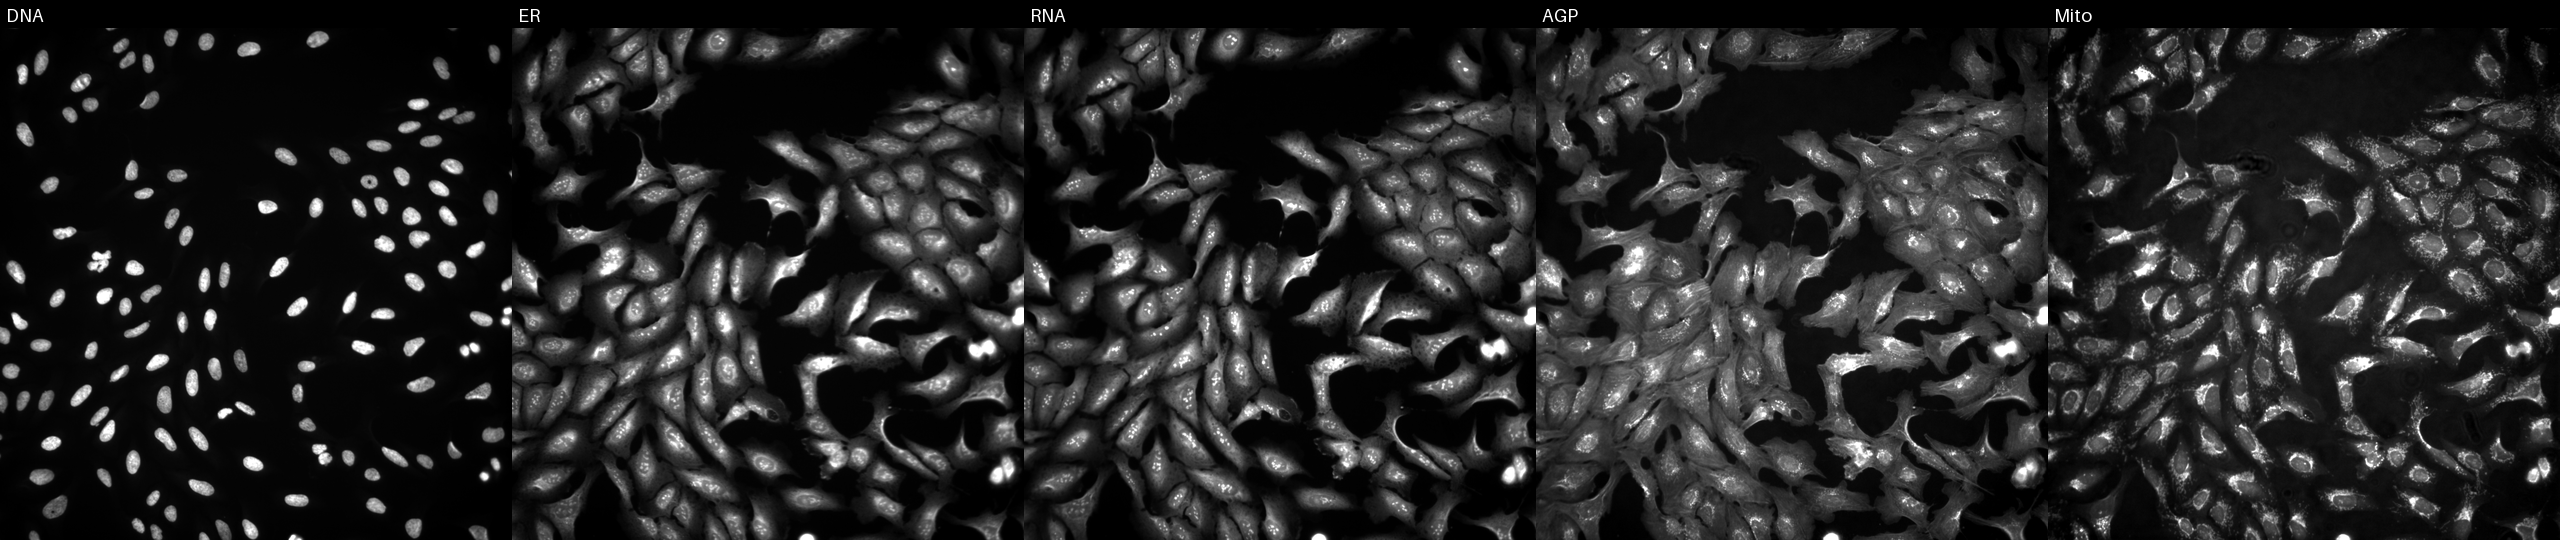
From left to right: DNA (nuclei); ER (endoplasmic reticulum); RNA (nucleoli and cytoplasmic RNA); AGP (actin cytoskeleton, Golgi, and plasma membrane); Mito (mitochondria). U2OS osteosarcoma cells overexpressing SLC22A15 via ORF transduction. Cell Painting assay, JUMP-CP dataset. Source 4, plate BR00124787, well B23.